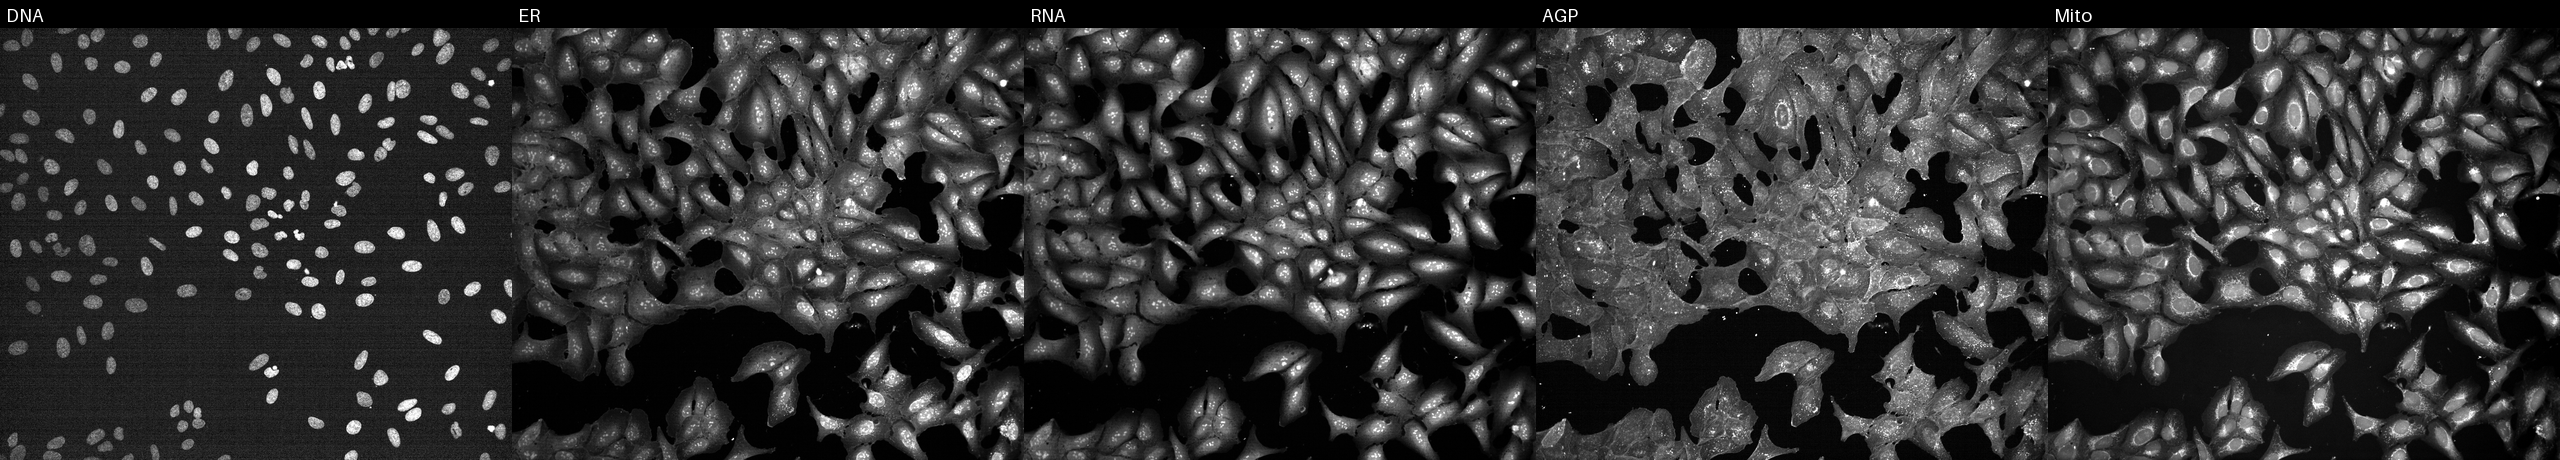
U2OS cells, Cell Painting assay, exposed to a small-molecule compound (InChIKey BOFQWVMAQOTZIW-UHFFFAOYSA-N) (JUMP id JCP2022_007613). From left to right: DNA (nuclei); ER (endoplasmic reticulum); RNA (nucleoli and cytoplasmic RNA); AGP (actin cytoskeleton, Golgi, and plasma membrane); Mito (mitochondria). Each panel is percentile-stretched 16-bit fluorescence. Source 7, plate CP1-SC1-25, well D04.